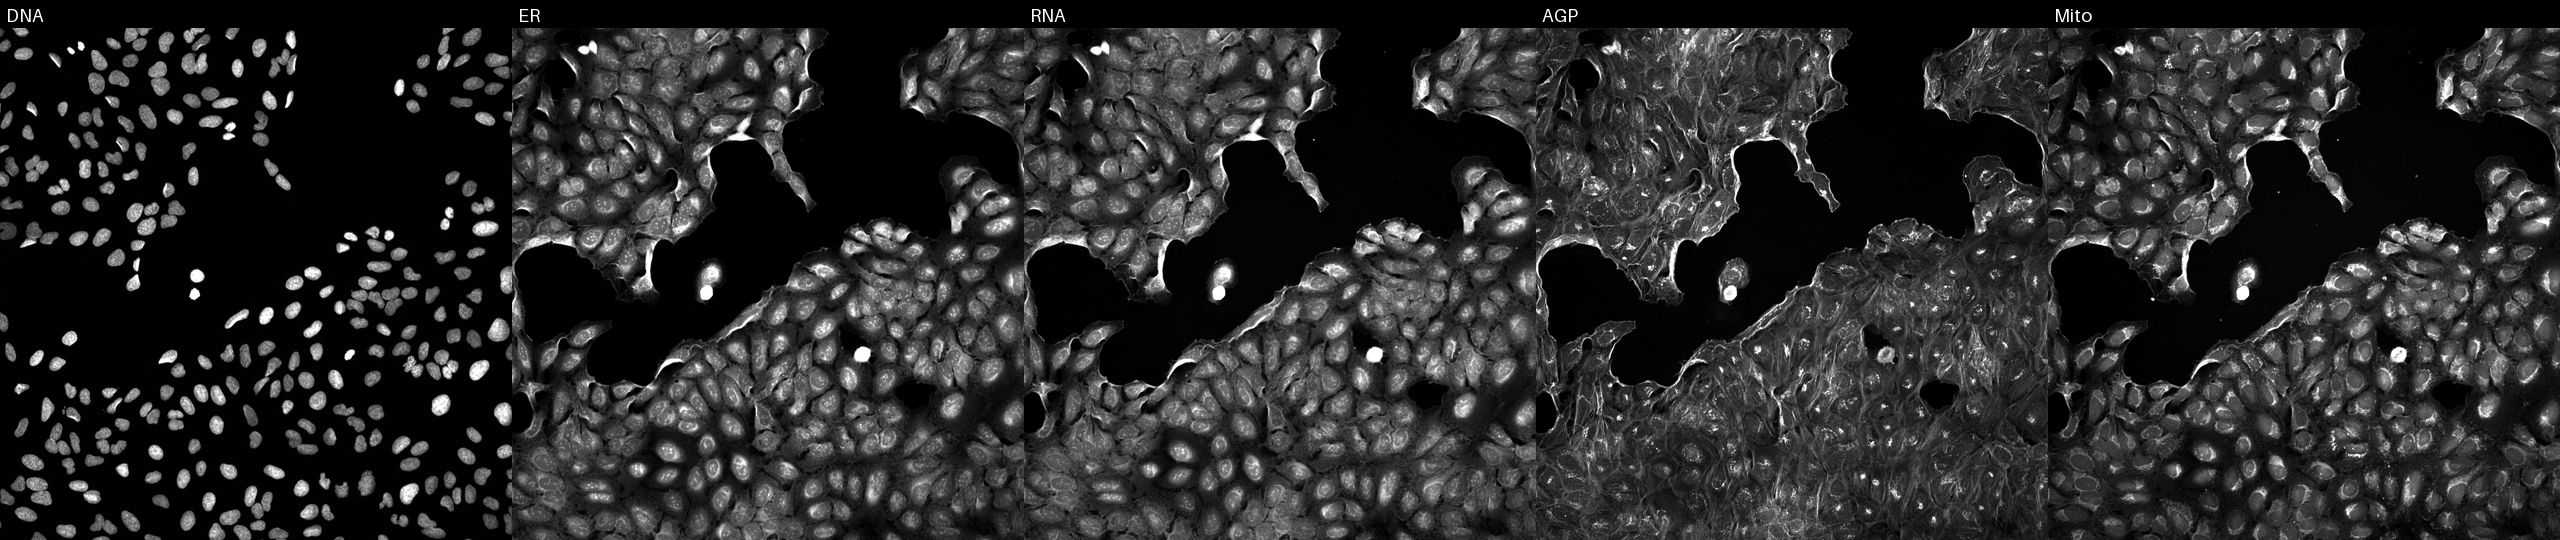
This image strip shows the five Cell Painting channels for a single field of U2OS cells exposed to a small-molecule compound (JUMP id JCP2022_018715). Channels (left→right): DNA, ER, RNA, AGP, and Mito.